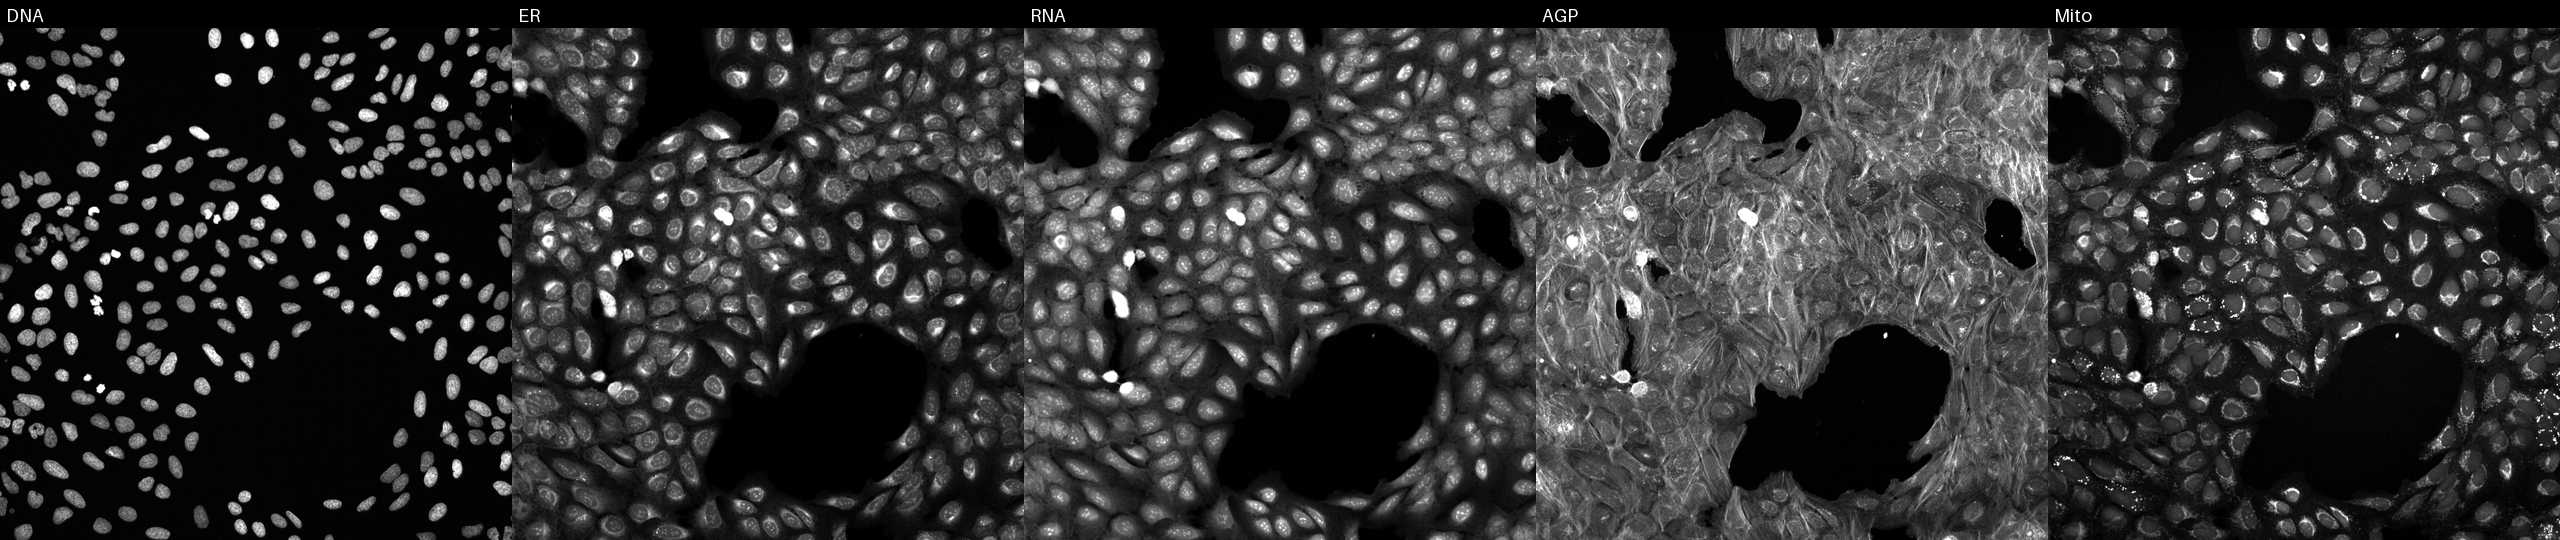
This image strip shows the five Cell Painting channels for a single field of U2OS cells treated with a small-molecule compound (JUMP id JCP2022_018074). The five panels, left to right, show Hoechst 33342, concanavalin A, SYTO 14, phalloidin and WGA, MitoTracker. Source 6, plate 110000294901, well O07.